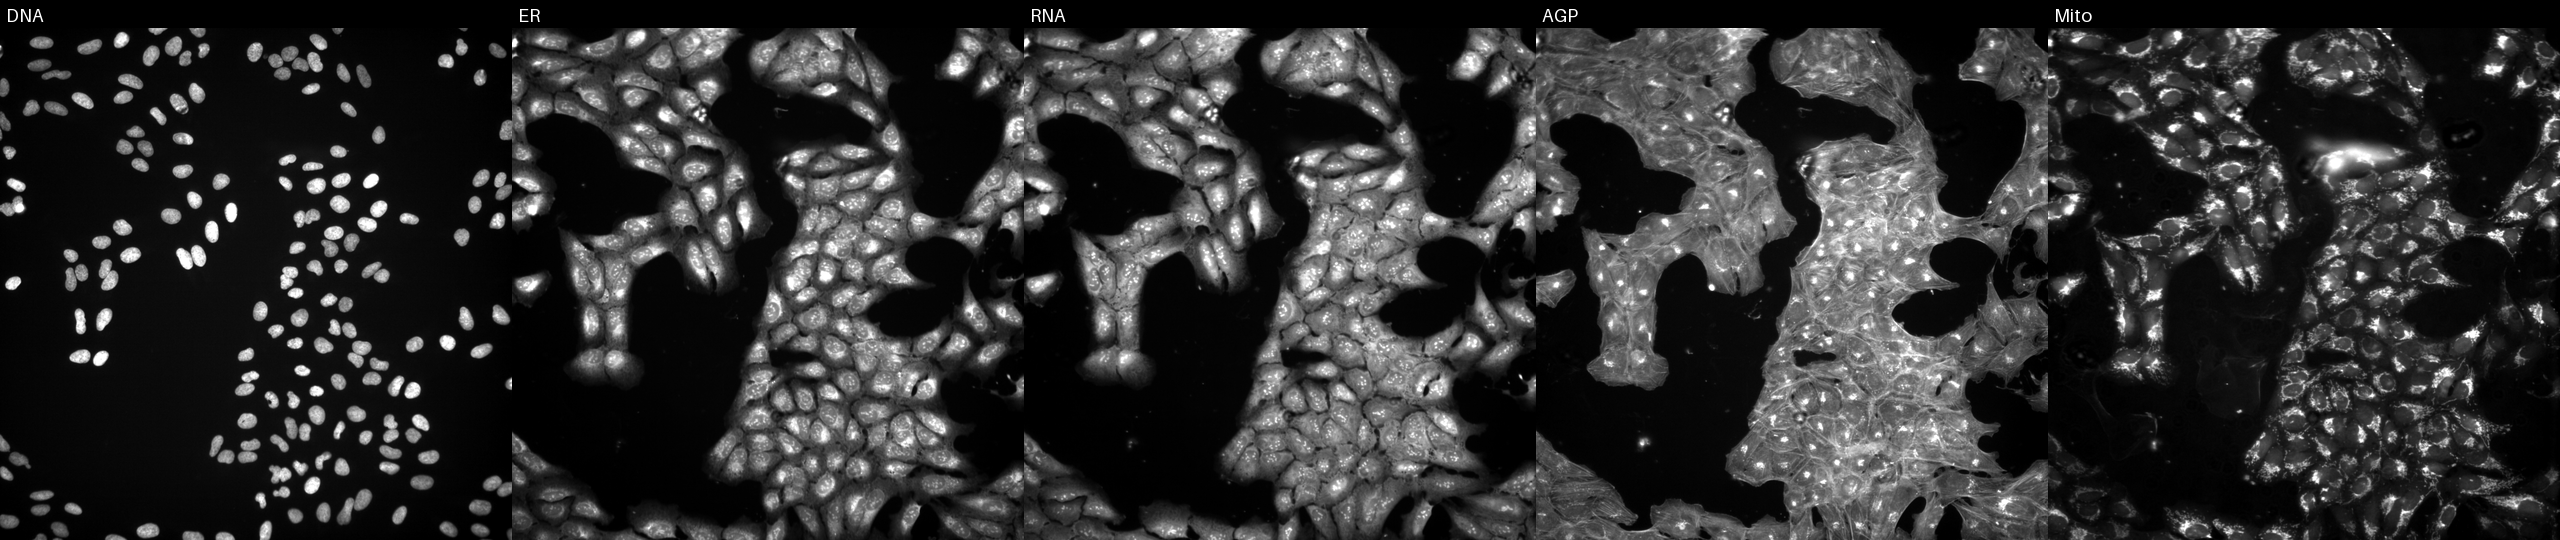
JUMP Cell Painting — COMPOUND plate. U2OS cells treated with a small-molecule compound (InChIKey YROXVIRYZVRSBJ-UHFFFAOYSA-N) [SMILES: Cc1cc(Cl)ccc1OCCCC(=O)Nc1ccccc1C(F)(F)F] (JUMP id JCP2022_110370). Panels show, left to right, DNA (nuclei); ER (endoplasmic reticulum); RNA (nucleoli and cytoplasmic RNA); AGP (actin cytoskeleton, Golgi, and plasma membrane); Mito (mitochondria).